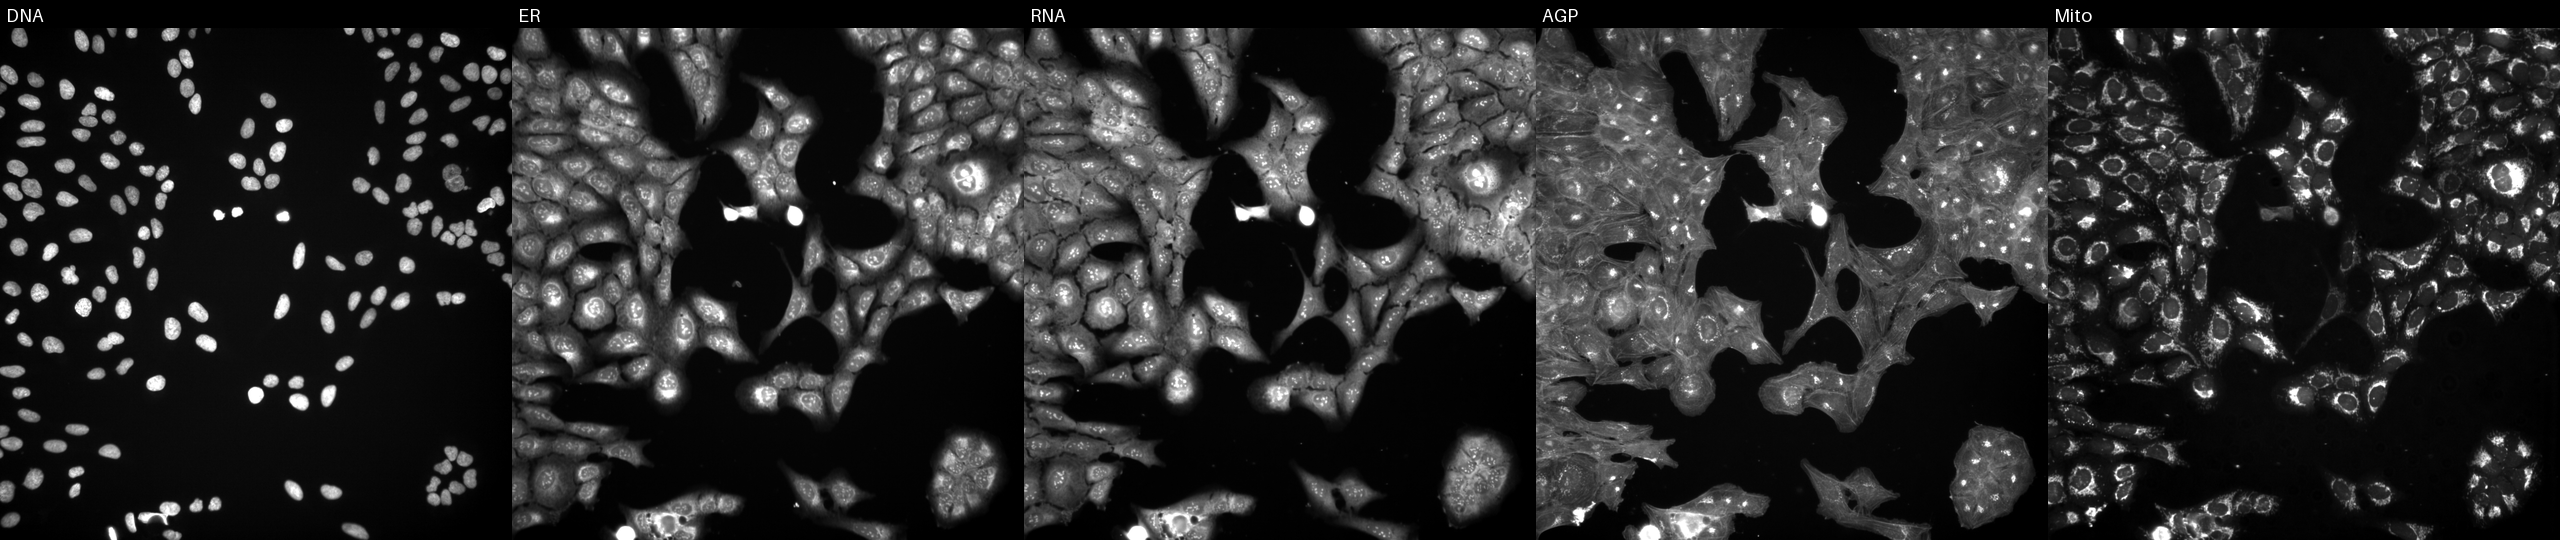
U2OS cells, Cell Painting assay, exposed to a small-molecule compound (JUMP id JCP2022_072364). Channels (left→right): Hoechst 33342, concanavalin A, SYTO 14, phalloidin and WGA, MitoTracker. Each panel is percentile-stretched 16-bit fluorescence. Source 3, plate BR5867a3, well G13.